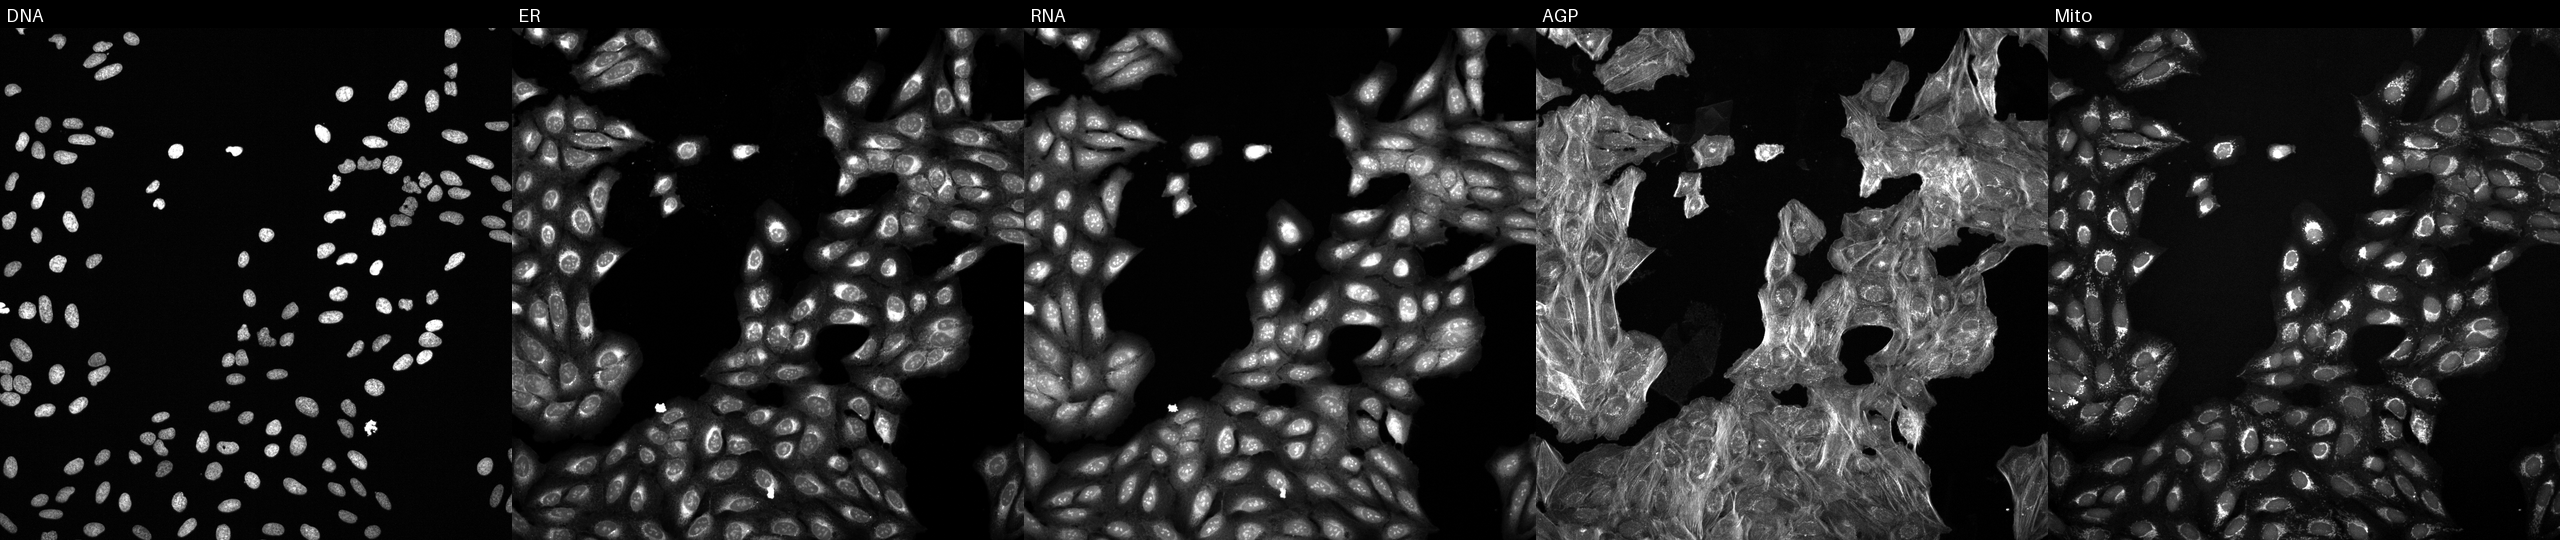
High-content fluorescence microscopy (Cell Painting). Cell line: U2OS. Perturbation: treated with DMSO vehicle only (negative control). From left to right: Hoechst 33342, concanavalin A, SYTO 14, phalloidin and WGA, MitoTracker.